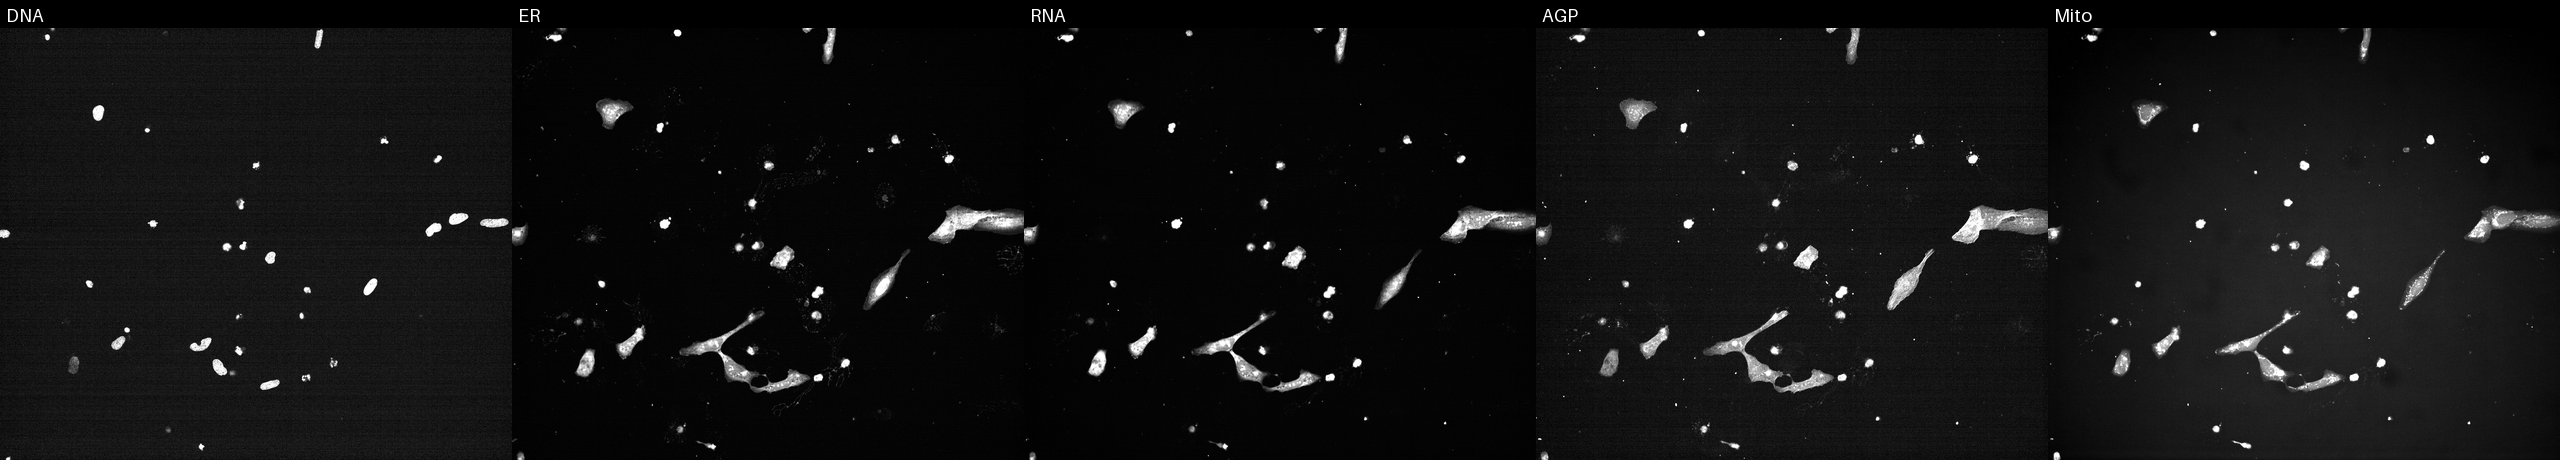
High-content fluorescence microscopy (Cell Painting). Cell line: U2OS. Perturbation: exposed to a small-molecule compound (InChIKey YKJYKKNCCRKFSL-UHFFFAOYSA-N) [SMILES: COc1ccc(CC2NCC(O)C2OC(C)=O)cc1] (JUMP id JCP2022_109043). The five panels, left to right, show DNA (nuclei); ER (endoplasmic reticulum); RNA (nucleoli and cytoplasmic RNA); AGP (actin cytoskeleton, Golgi, and plasma membrane); Mito (mitochondria).